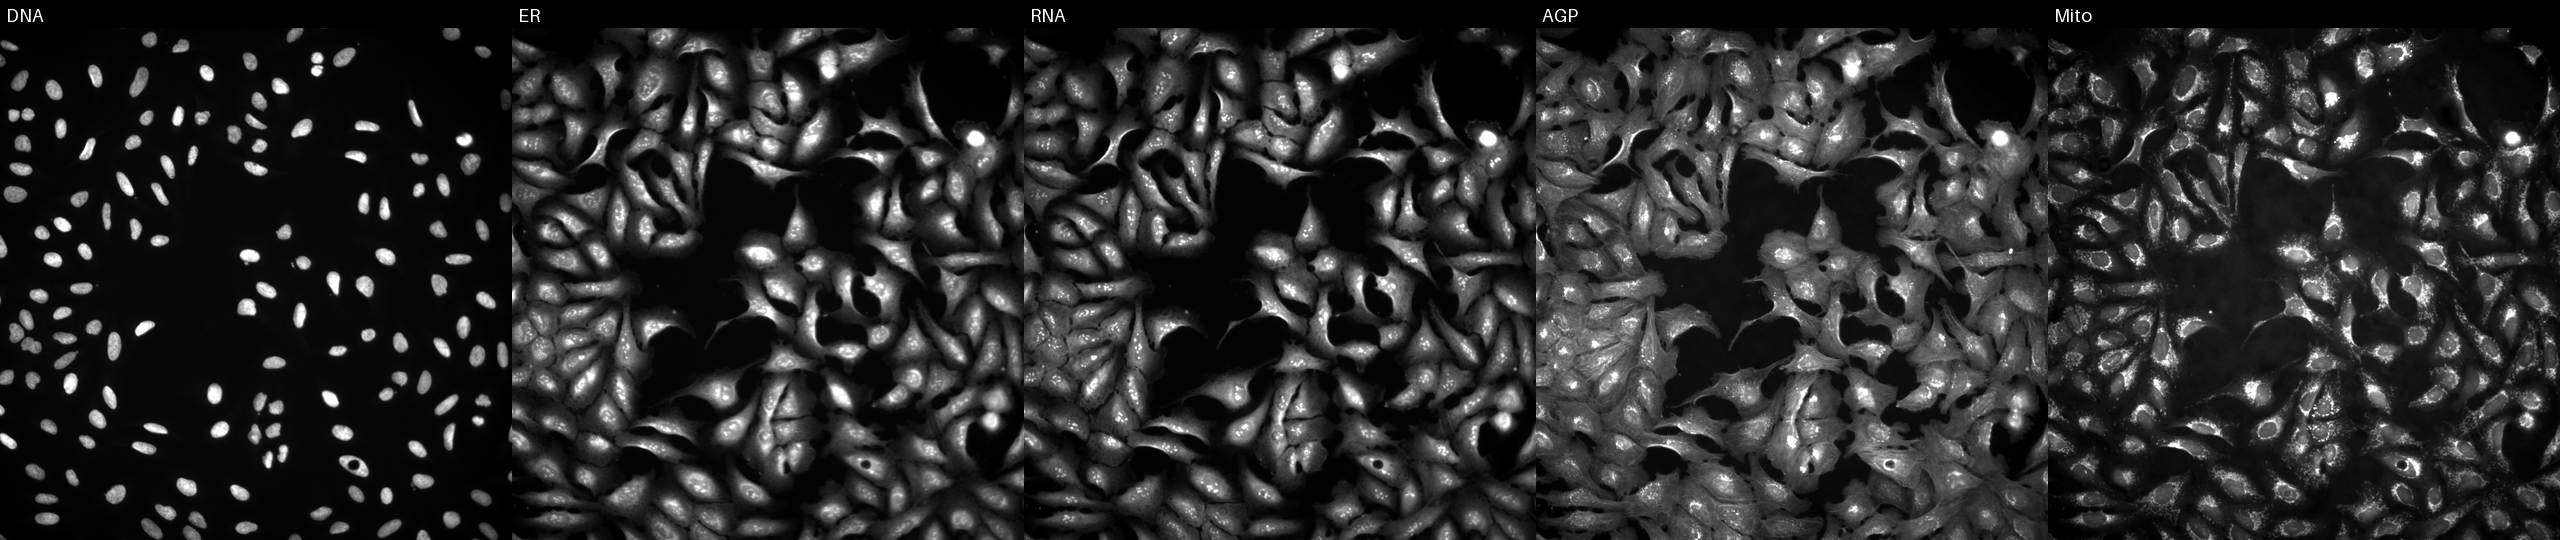
High-content fluorescence microscopy (Cell Painting). Cell line: U2OS. Perturbation: transduced with an ORF construct for DIABLO (JUMP id JCP2022_903499). From left to right: Hoechst 33342, concanavalin A, SYTO 14, phalloidin and WGA, MitoTracker. Source 4, plate BR00124787, well P16.